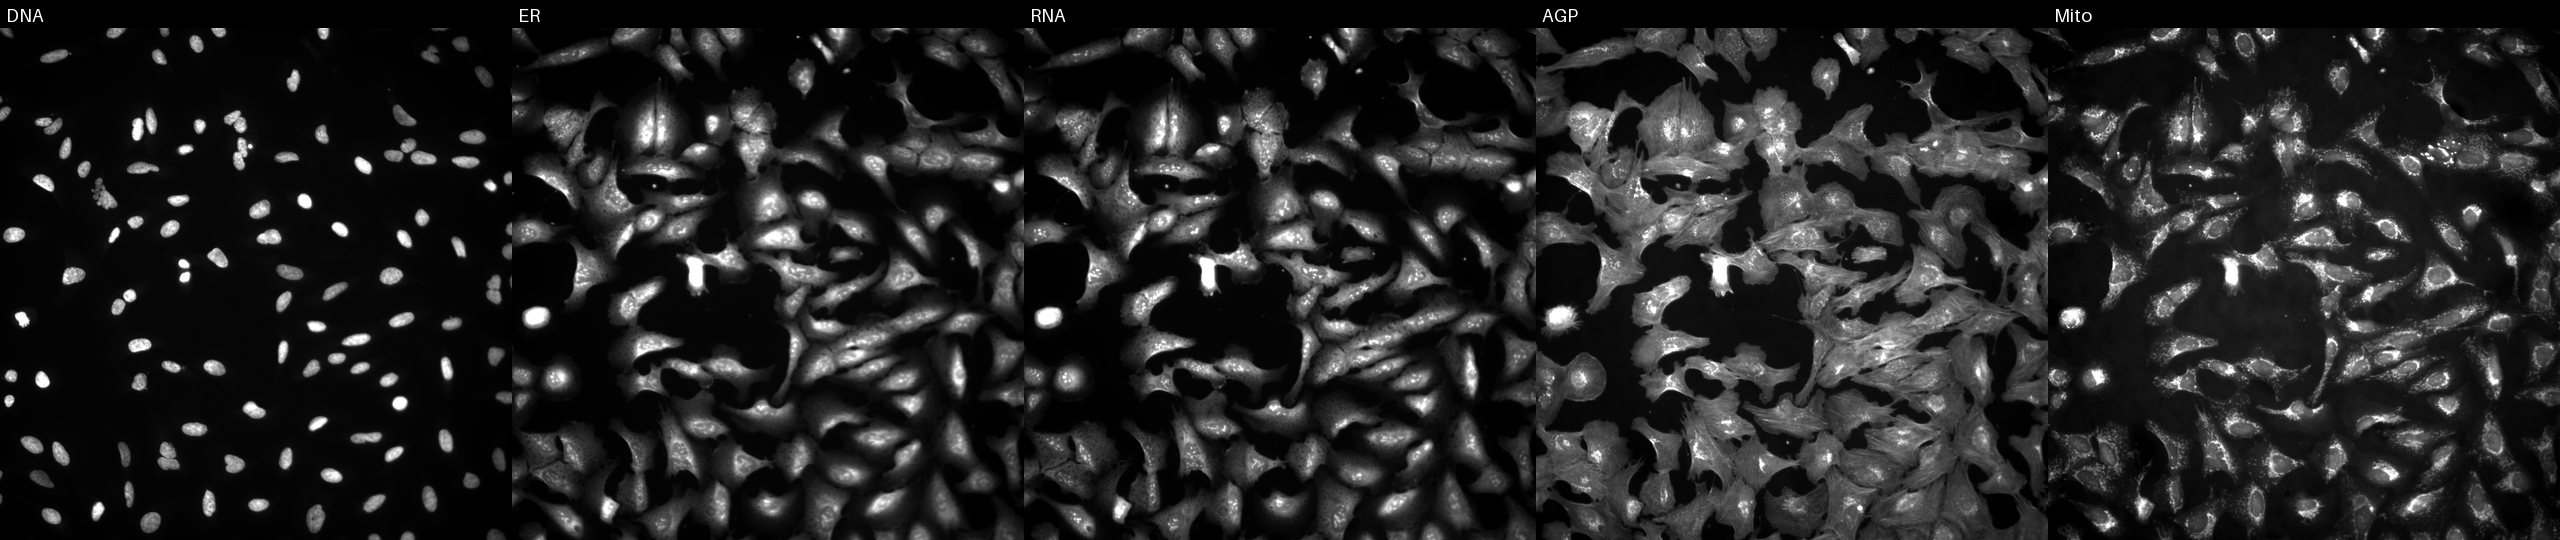
JUMP Cell Painting — ORF plate. U2OS cells expressing eGFP (ORF positive control) (JUMP id JCP2022_915132). From left to right: DNA (nuclei); ER (endoplasmic reticulum); RNA (nucleoli and cytoplasmic RNA); AGP (actin cytoskeleton, Golgi, and plasma membrane); Mito (mitochondria).